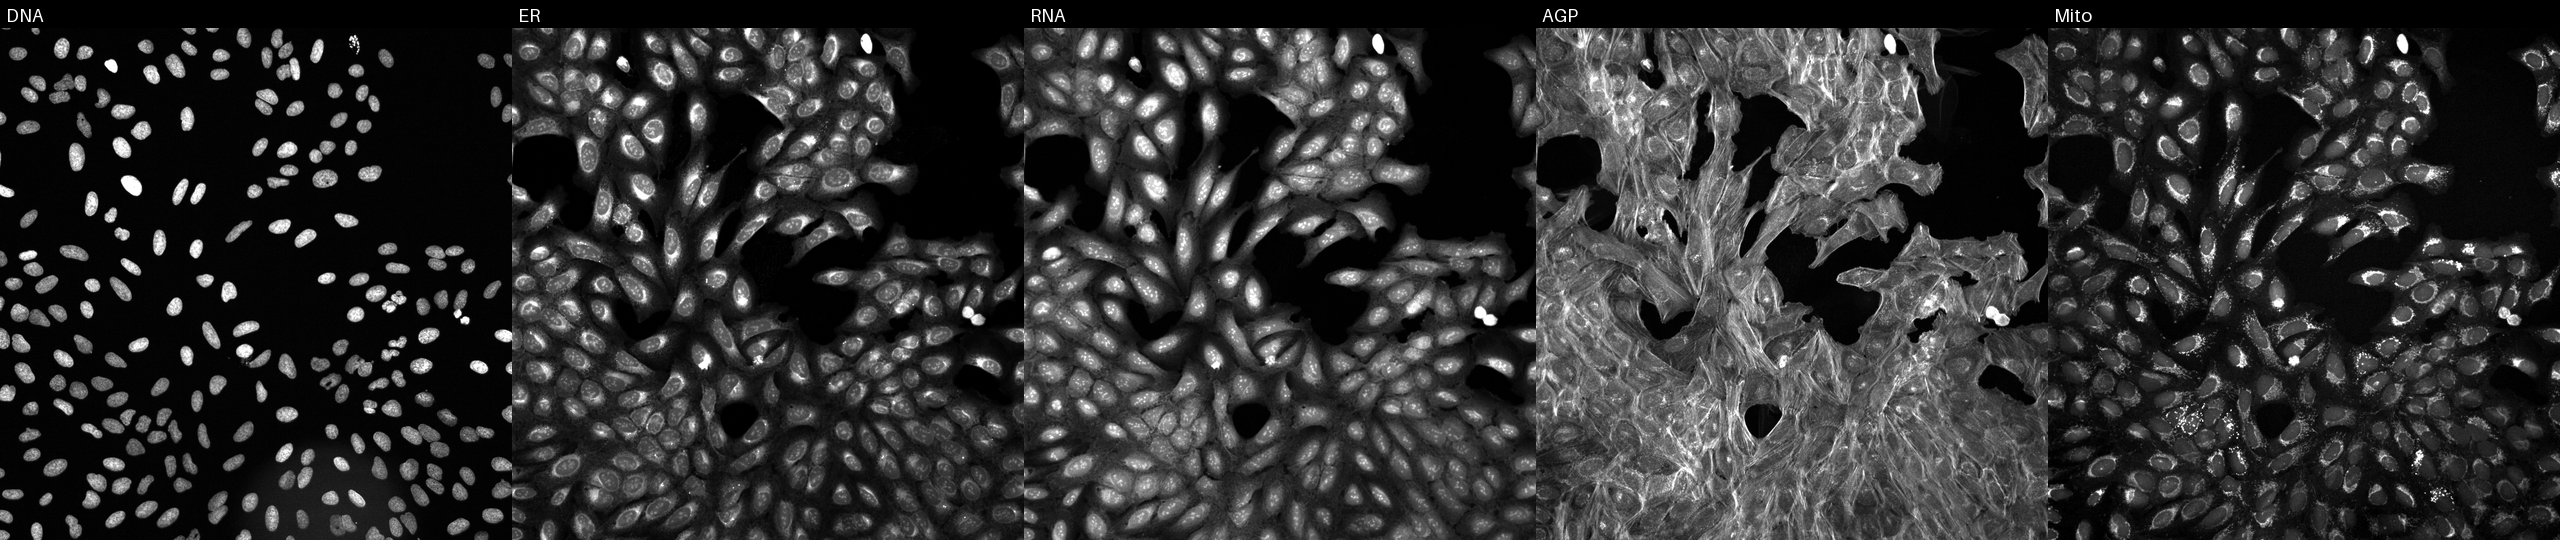
Five-channel Cell Painting image of U2OS cells treated with a small-molecule compound (InChIKey FARWYGVJXXNMDN-UHFFFAOYSA-N). Channels (left→right): DNA (nuclei); ER (endoplasmic reticulum); RNA (nucleoli and cytoplasmic RNA); AGP (actin cytoskeleton, Golgi, and plasma membrane); Mito (mitochondria). Source 6, plate 110000293082, well M20.